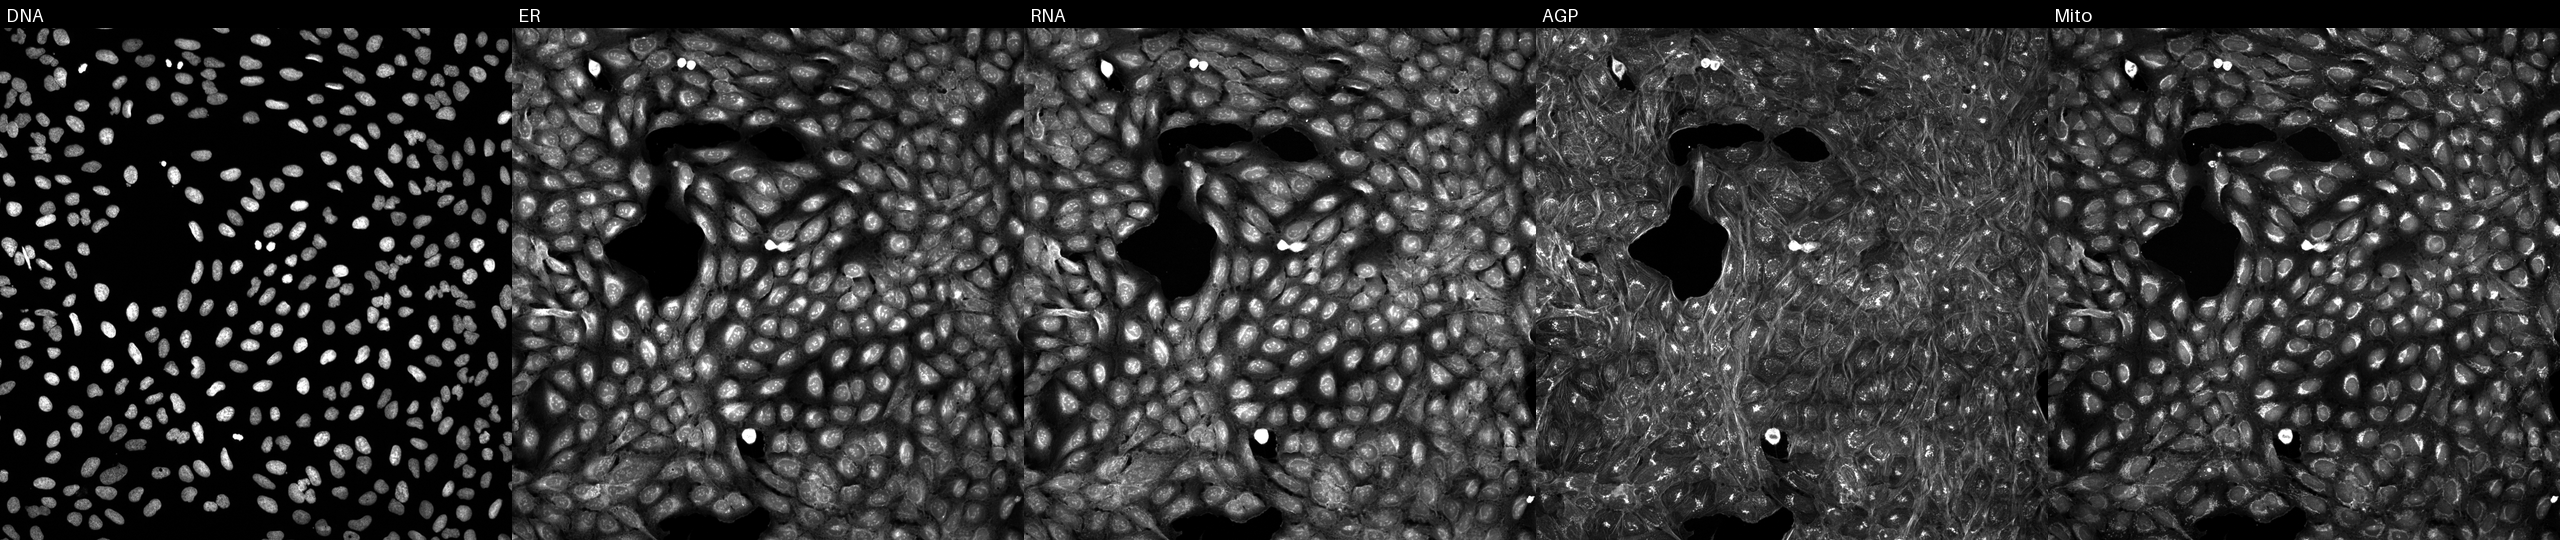
Panels show, left to right, DNA, ER, RNA, AGP, and Mito. U2OS osteosarcoma cells perturbed with a small-molecule compound (InChIKey MUMDDJKBBZYYBY-UHFFFAOYSA-N). Cell Painting assay, JUMP-CP dataset.